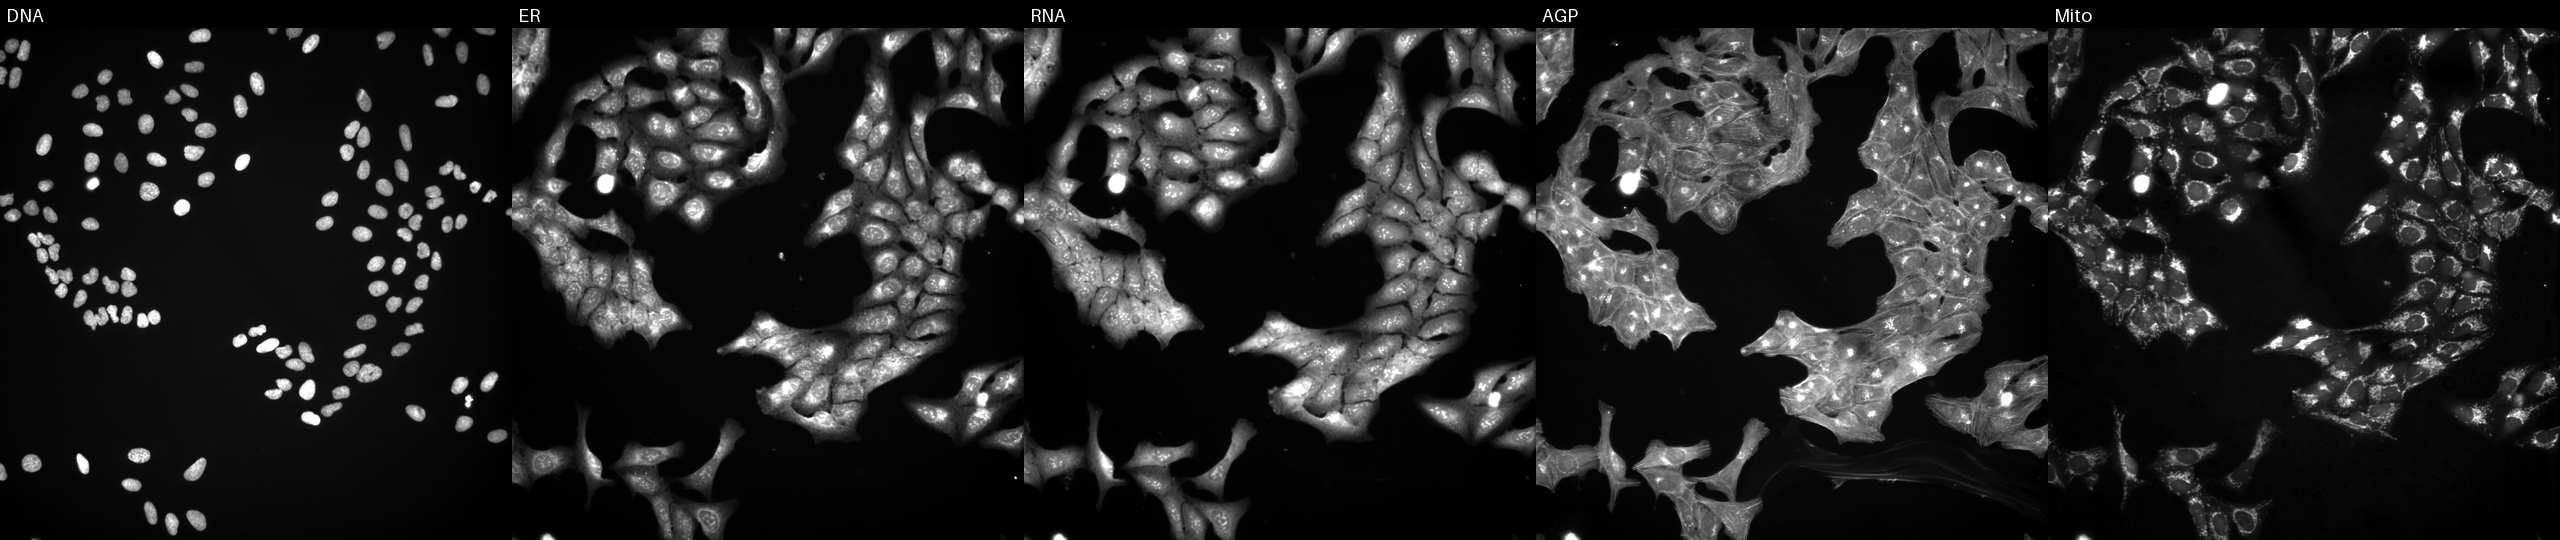
U2OS cells, Cell Painting assay, exposed to a small-molecule compound. The five panels, left to right, show DNA (nuclei); ER (endoplasmic reticulum); RNA (nucleoli and cytoplasmic RNA); AGP (actin cytoskeleton, Golgi, and plasma membrane); Mito (mitochondria). Each panel is percentile-stretched 16-bit fluorescence. Source 3, plate JCPQC053, well O16.